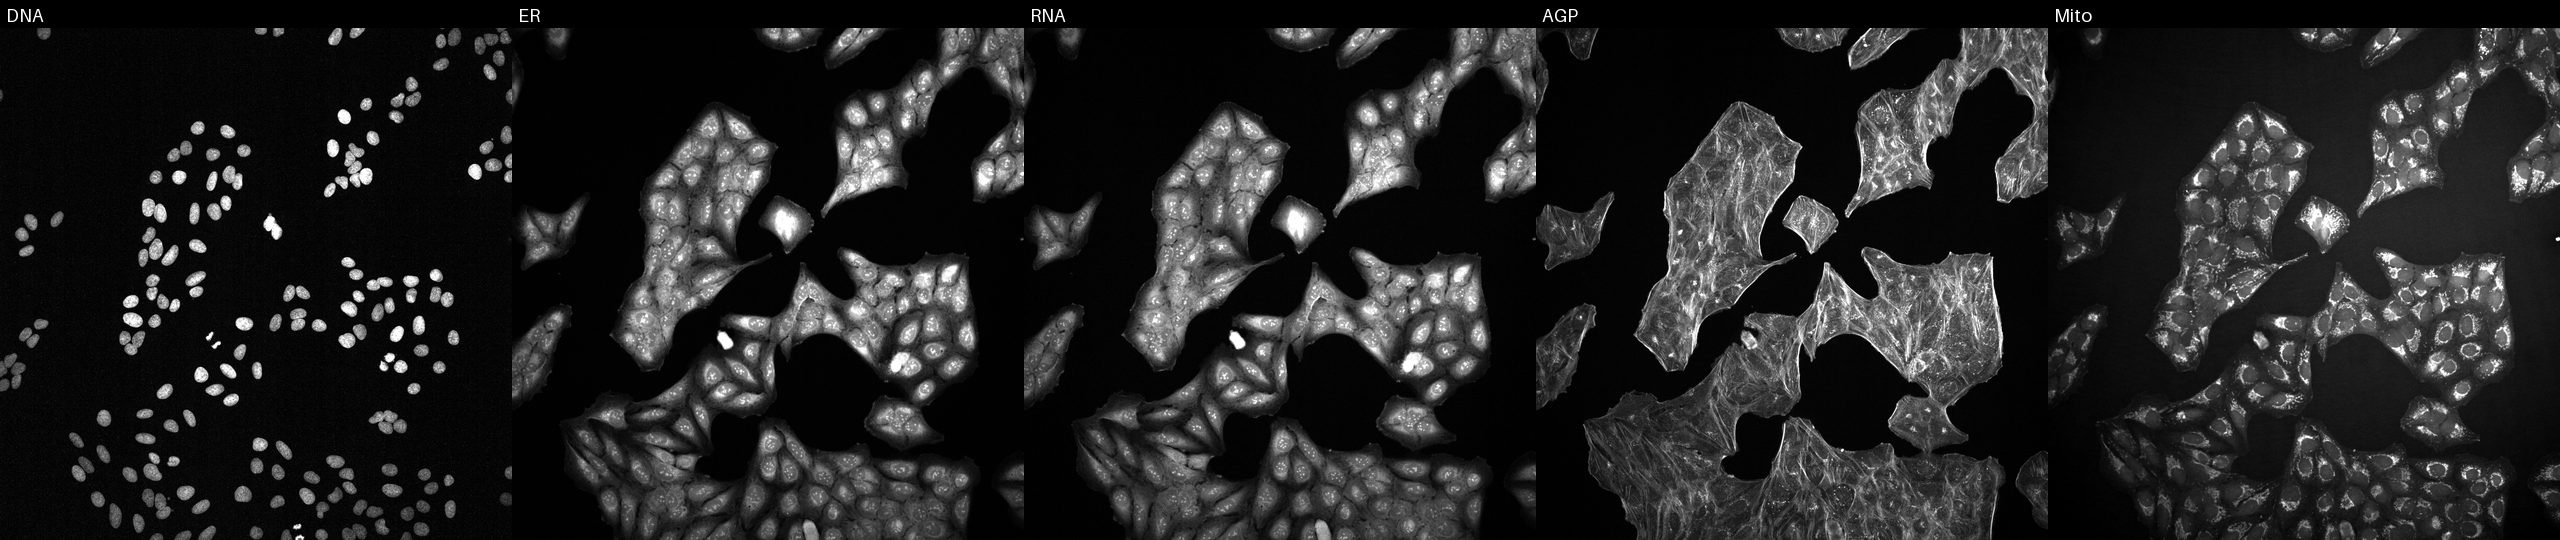
This image strip shows the five Cell Painting channels for a single field of U2OS cells exposed to a small-molecule compound (InChIKey ICDMLAQPOAVWNH-UHFFFAOYSA-N). The five panels, left to right, show DNA, ER, RNA, AGP, and Mito.